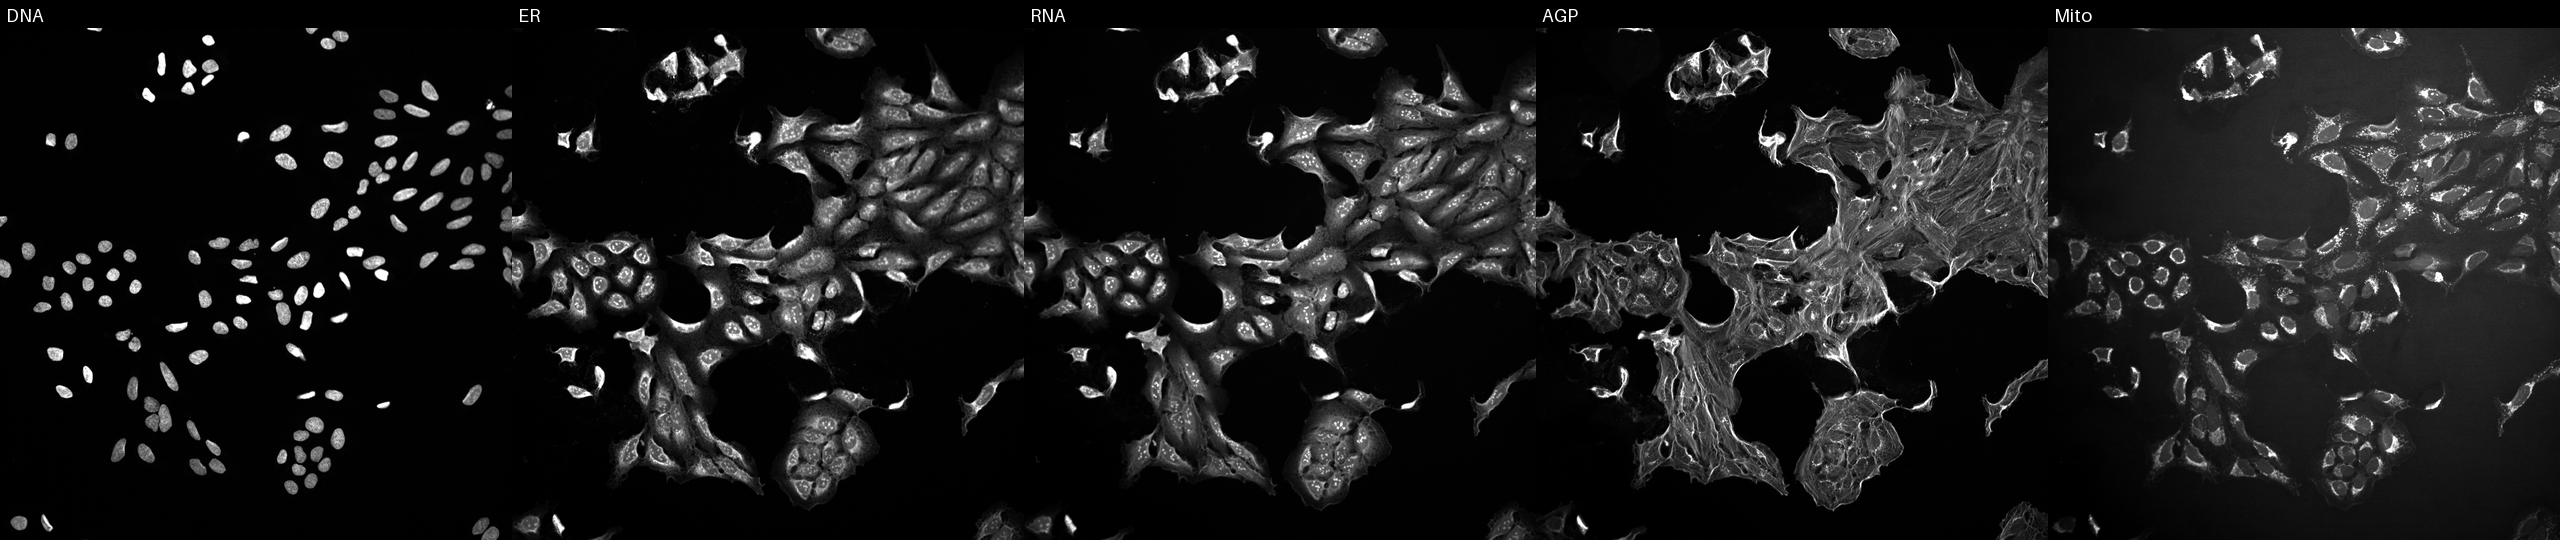
U2OS cells, Cell Painting assay, treated with DMSO vehicle only (negative control). The five panels, left to right, show DNA (nuclei); ER (endoplasmic reticulum); RNA (nucleoli and cytoplasmic RNA); AGP (actin cytoskeleton, Golgi, and plasma membrane); Mito (mitochondria). Each panel is percentile-stretched 16-bit fluorescence.